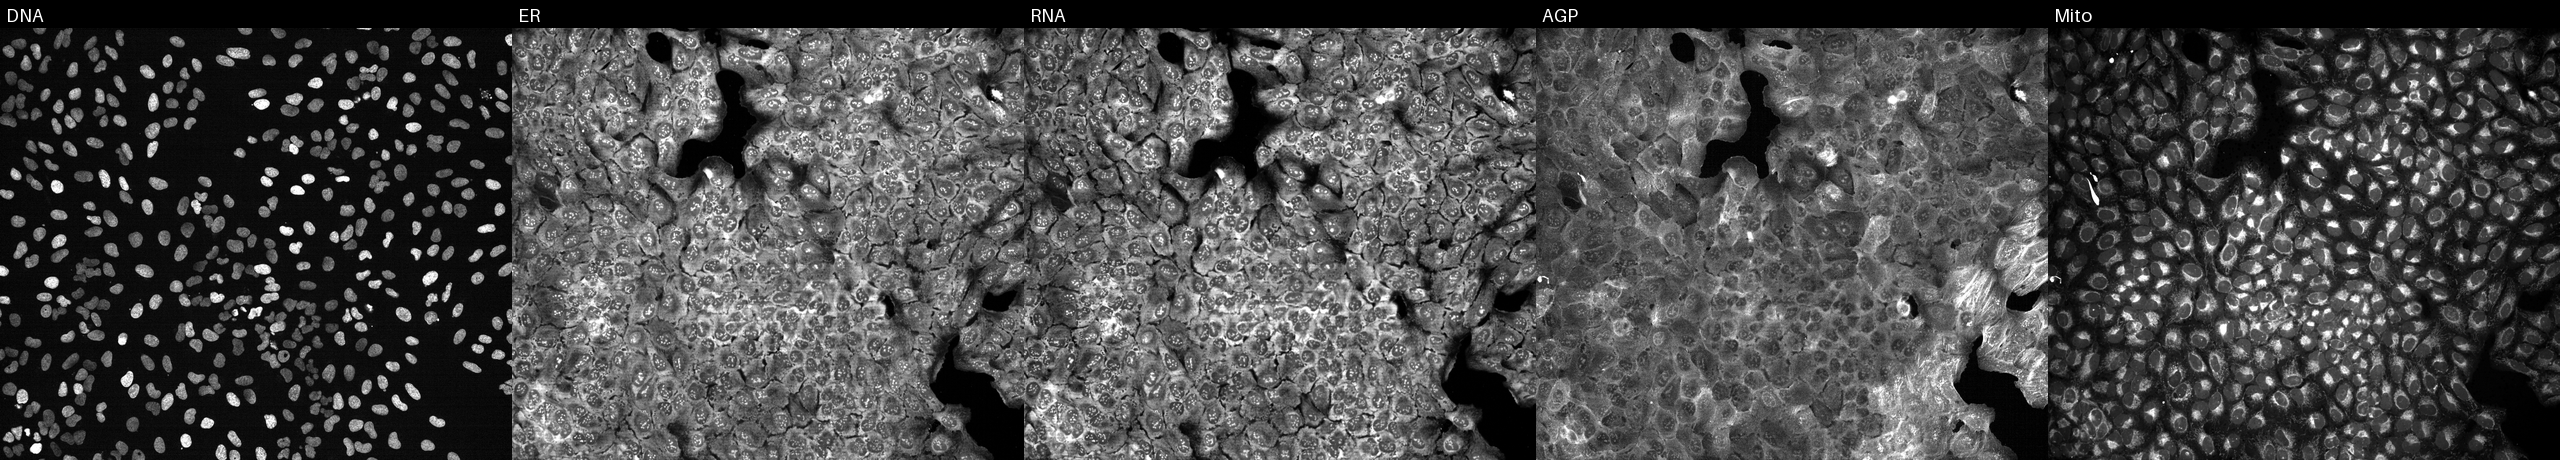
The five panels, left to right, show DNA (nuclei); ER (endoplasmic reticulum); RNA (nucleoli and cytoplasmic RNA); AGP (actin cytoskeleton, Golgi, and plasma membrane); Mito (mitochondria). U2OS osteosarcoma cells with LDHC knocked out by CRISPR (JUMP id JCP2022_803801). Cell Painting assay, JUMP-CP dataset. Source 13, plate CP-CC9-R2-01, well G13.